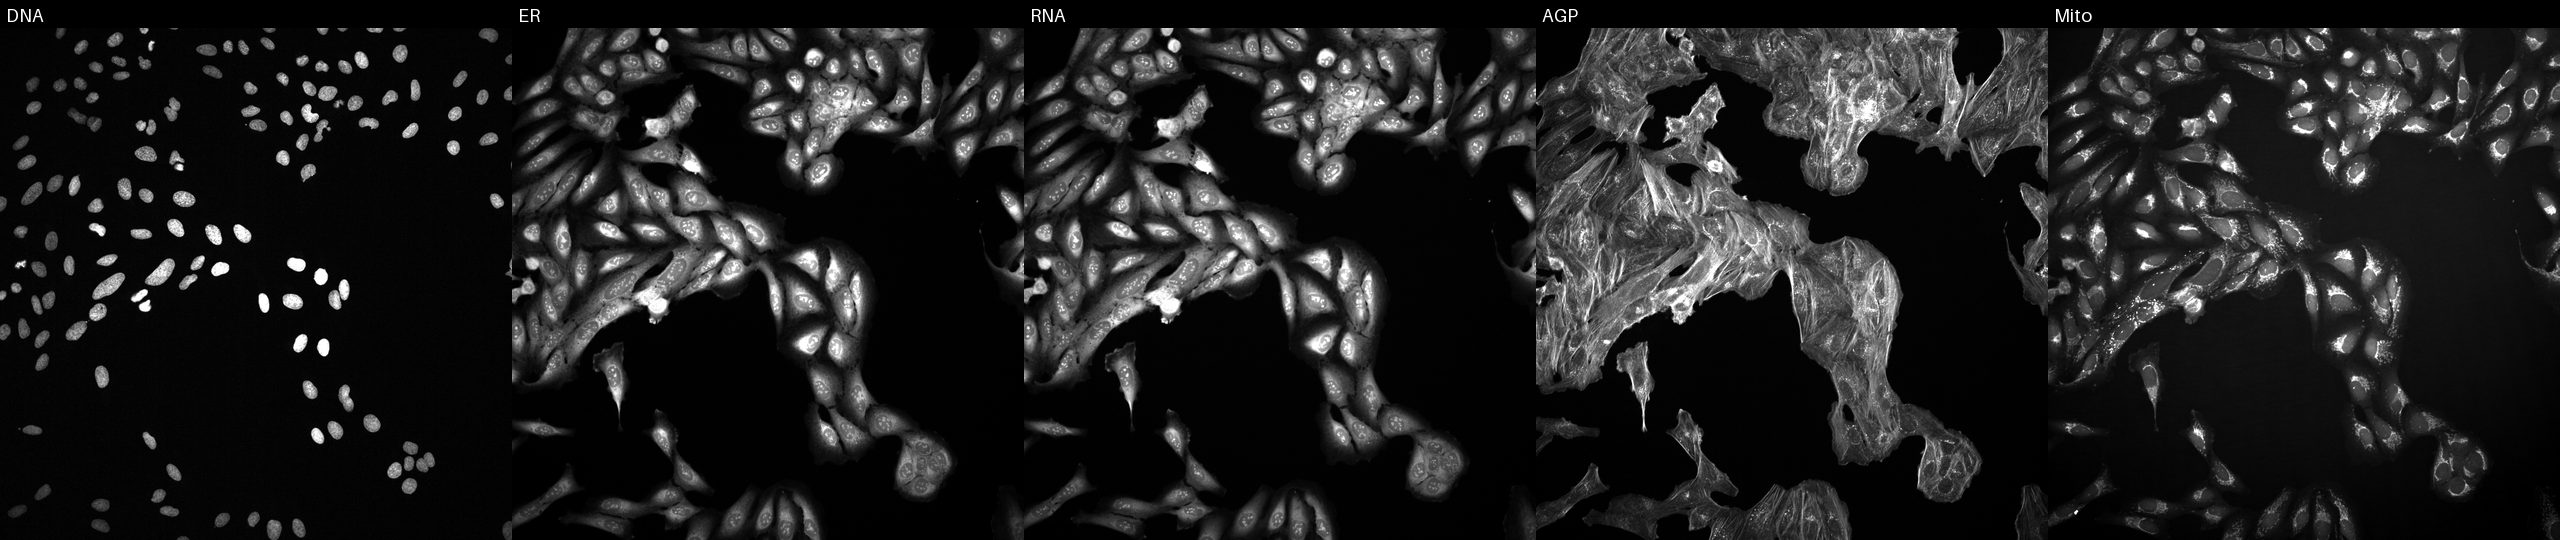
JUMP Cell Painting — TARGET2 plate. U2OS cells treated with a small-molecule compound (JUMP id JCP2022_011759). From left to right: DNA (nuclei); ER (endoplasmic reticulum); RNA (nucleoli and cytoplasmic RNA); AGP (actin cytoskeleton, Golgi, and plasma membrane); Mito (mitochondria). Source 2, plate 1053597936, well I13.